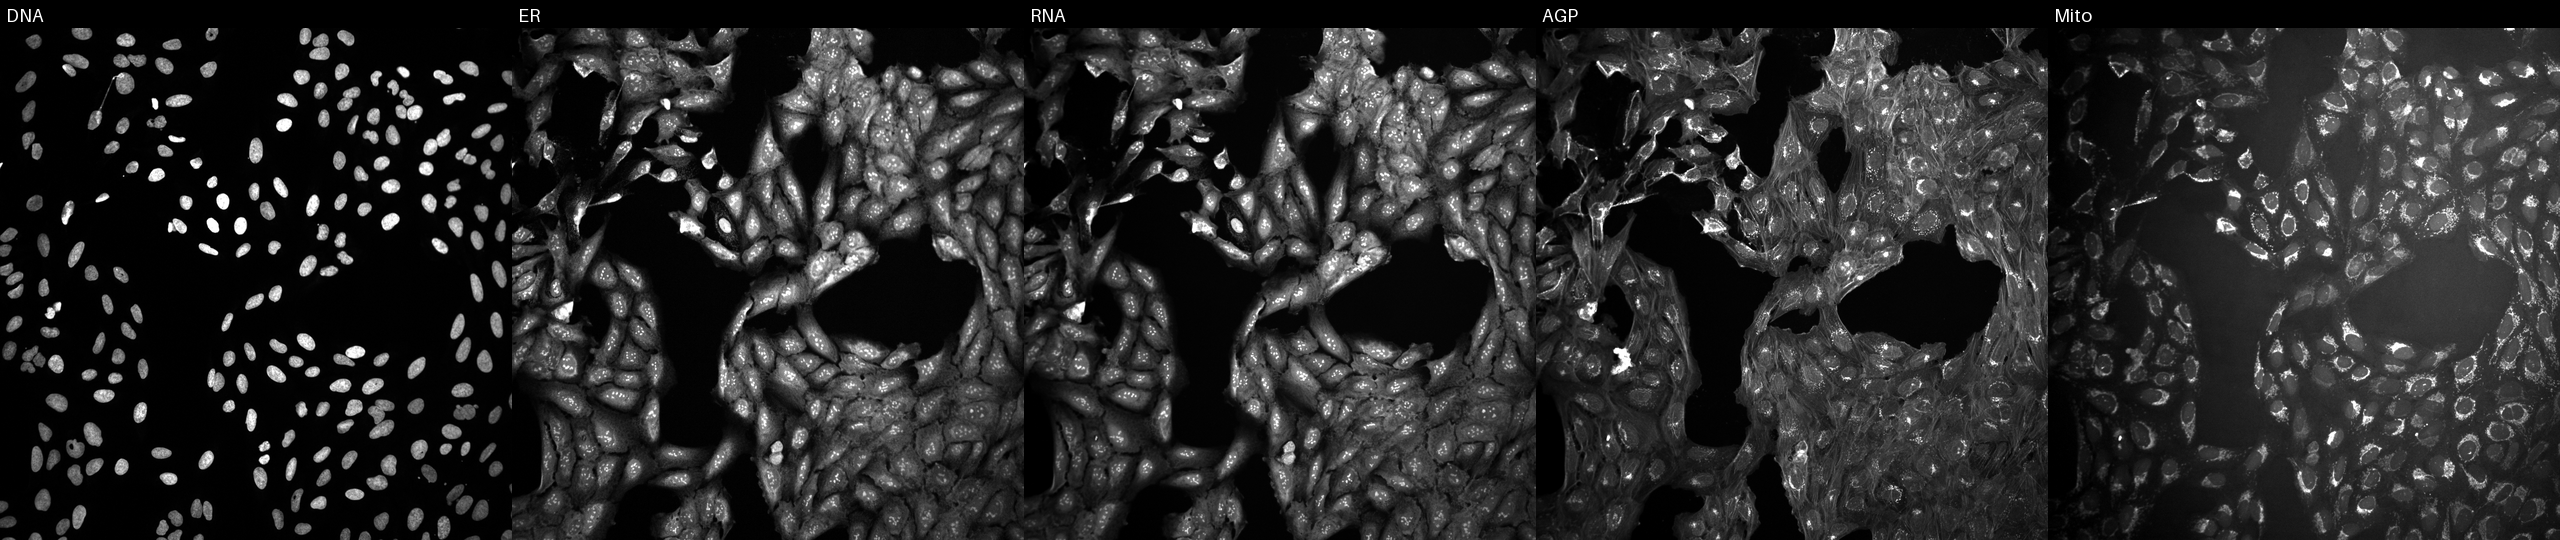
Five-channel Cell Painting image of U2OS cells treated with a small-molecule compound (InChIKey MUHHAPXUBFPAJA-UHFFFAOYSA-N) [SMILES: O=C(NCc1cc(C2CC2)ncn1)c1ccccn1] (JUMP id JCP2022_056570). Panels show, left to right, DNA (nuclei); ER (endoplasmic reticulum); RNA (nucleoli and cytoplasmic RNA); AGP (actin cytoskeleton, Golgi, and plasma membrane); Mito (mitochondria).